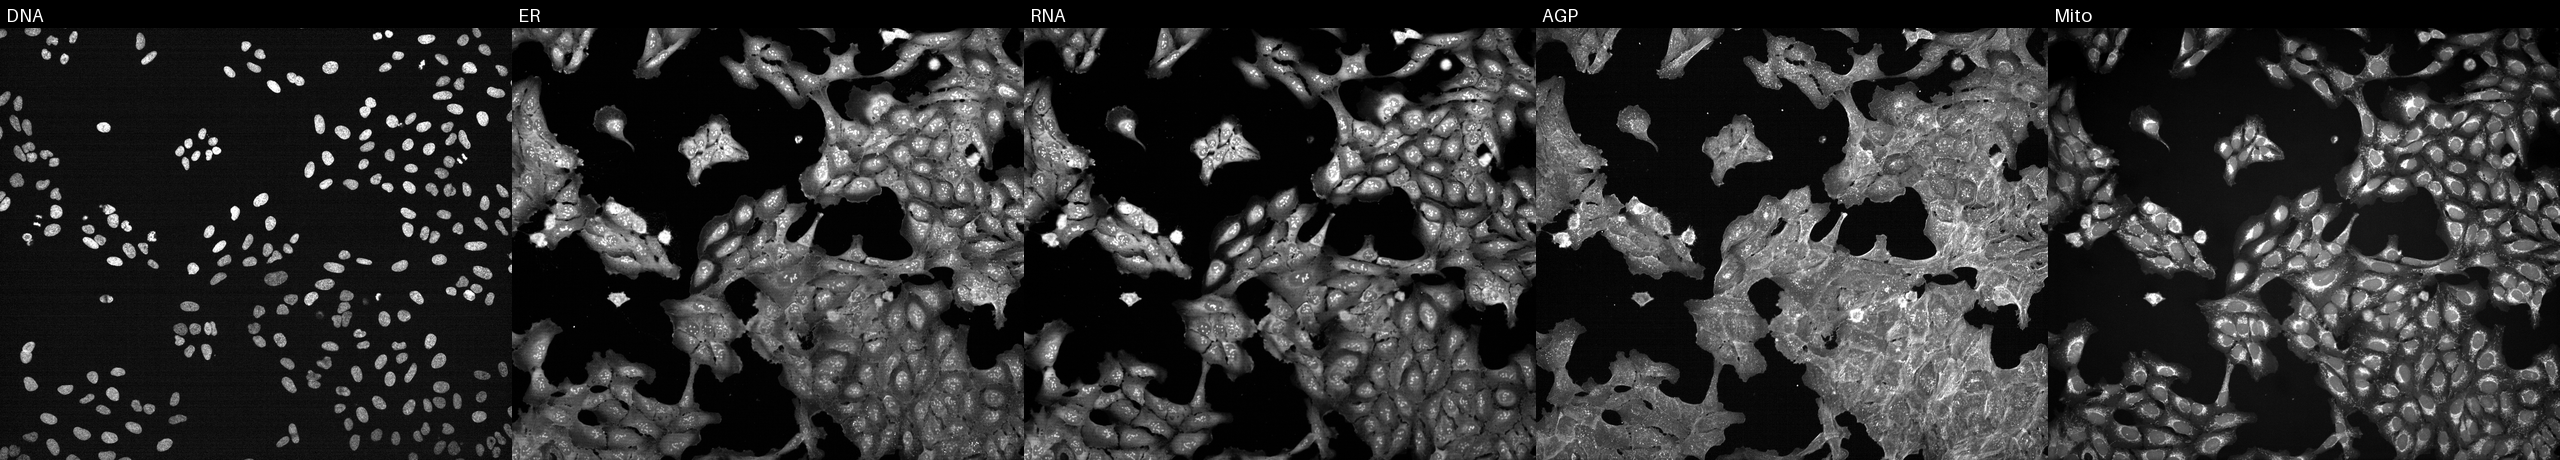
This image strip shows the five Cell Painting channels for a single field of U2OS cells exposed to DMSO alone as a negative control (JUMP id JCP2022_033924). Panels show, left to right, DNA, ER, RNA, AGP, and Mito.